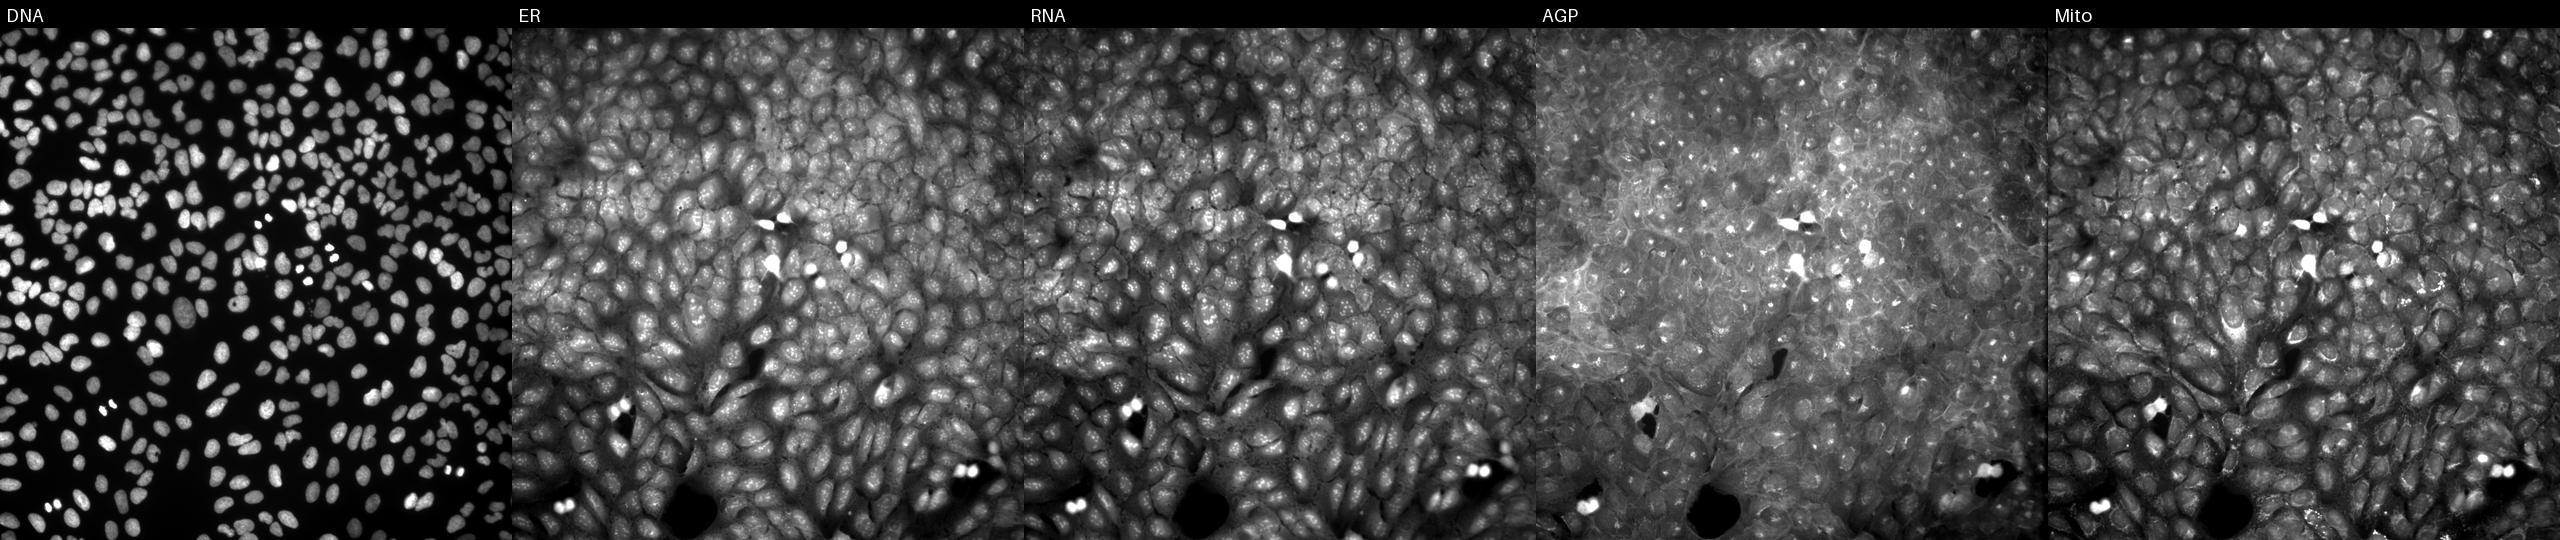
This image strip shows the five Cell Painting channels for a single field of U2OS cells exposed to a small-molecule compound. From left to right: DNA (nuclei); ER (endoplasmic reticulum); RNA (nucleoli and cytoplasmic RNA); AGP (actin cytoskeleton, Golgi, and plasma membrane); Mito (mitochondria).